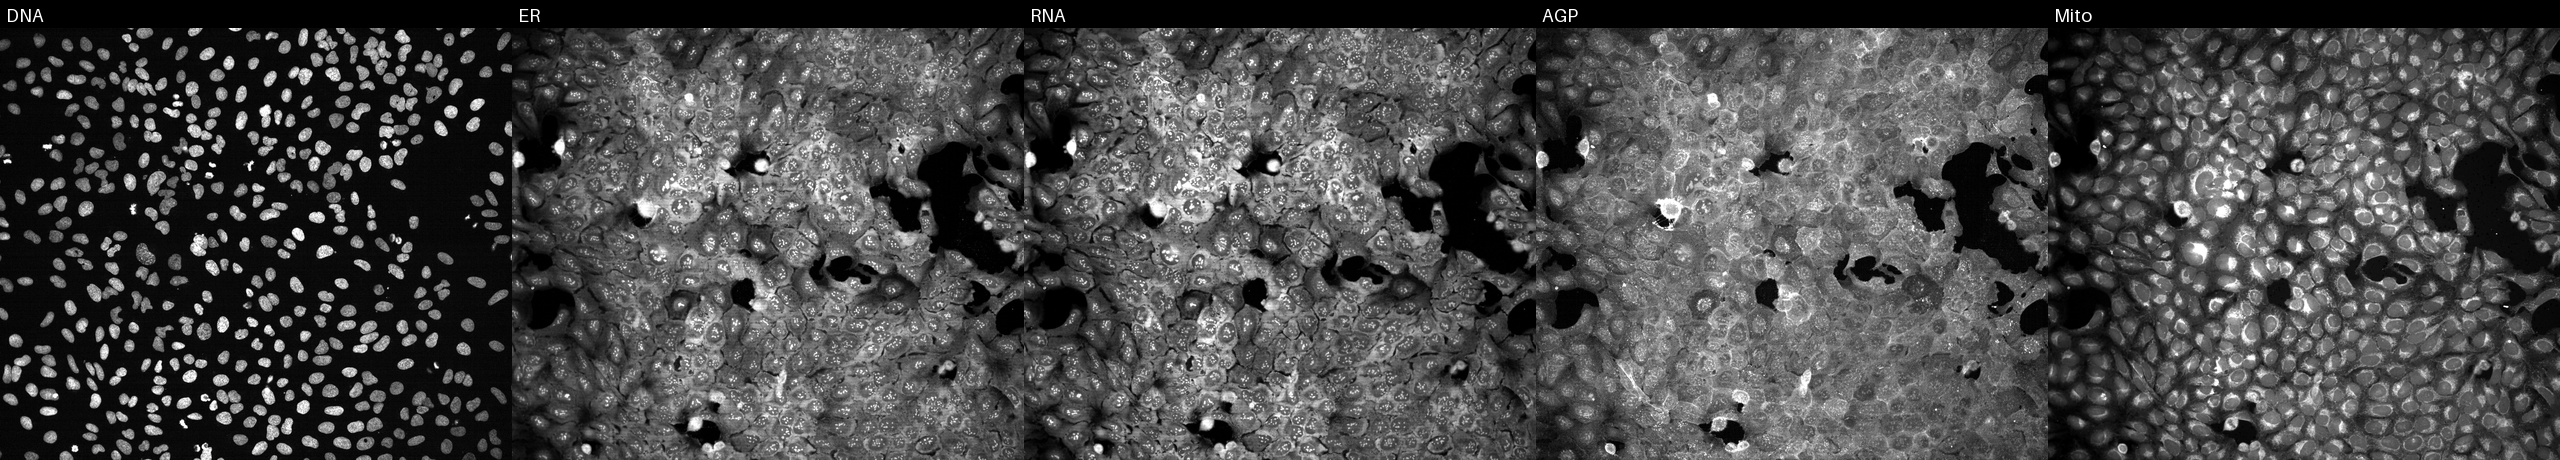
High-content fluorescence microscopy (Cell Painting). Cell line: U2OS. Perturbation: with HLCS knocked out by CRISPR (JUMP id JCP2022_803134). The five panels, left to right, show DNA, ER, RNA, AGP, and Mito.